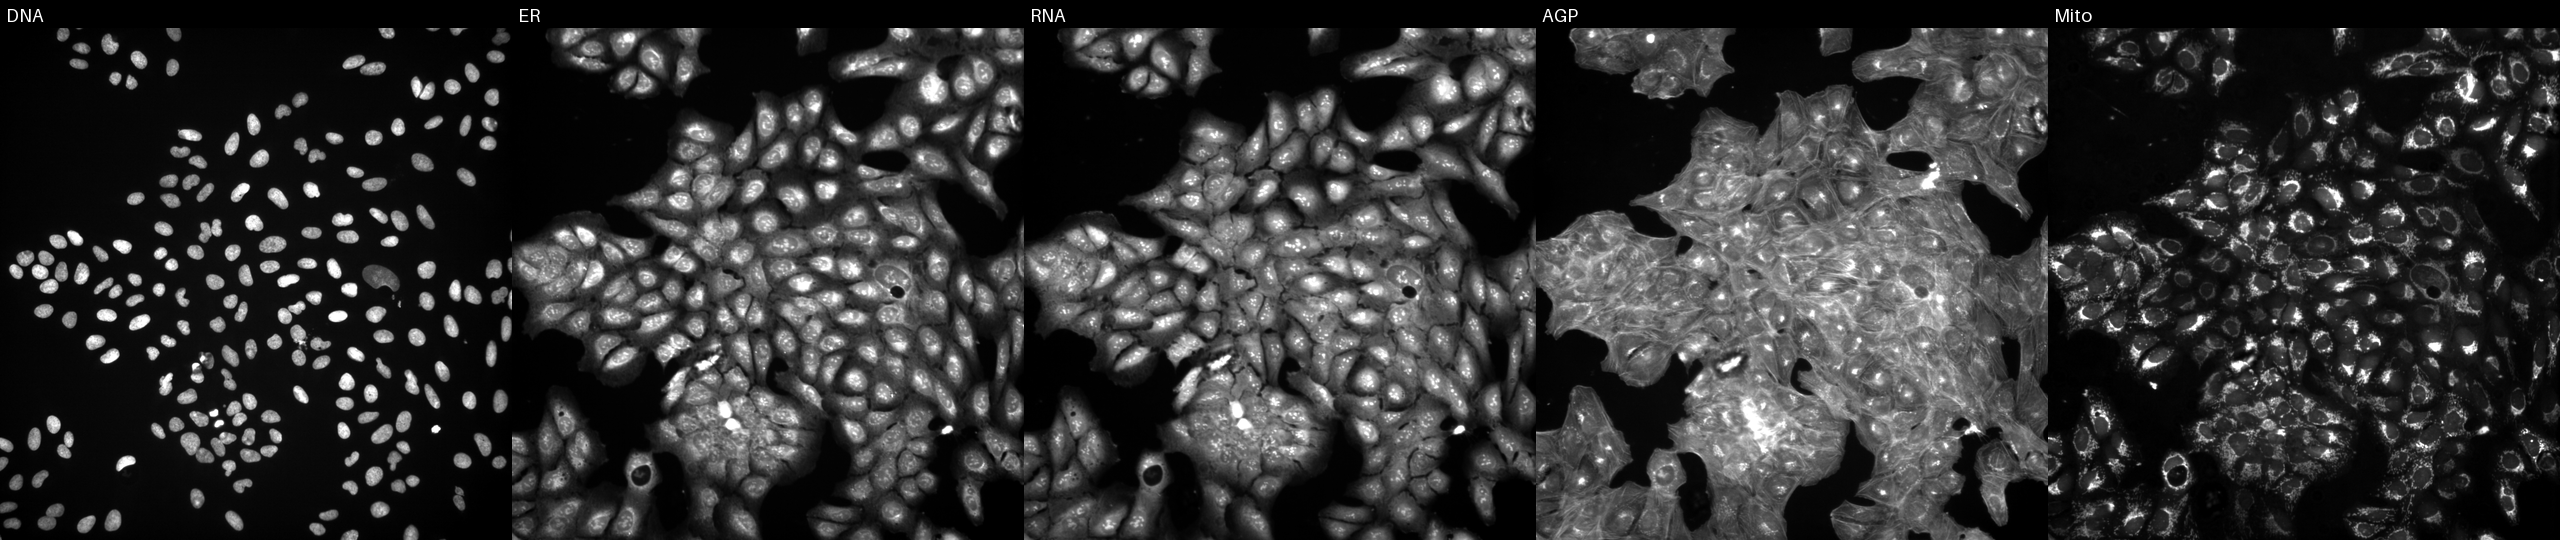
U2OS cells, Cell Painting assay, perturbed with a small-molecule compound (JUMP id JCP2022_078581). Panels show, left to right, DNA, ER, RNA, AGP, and Mito. Each panel is percentile-stretched 16-bit fluorescence.